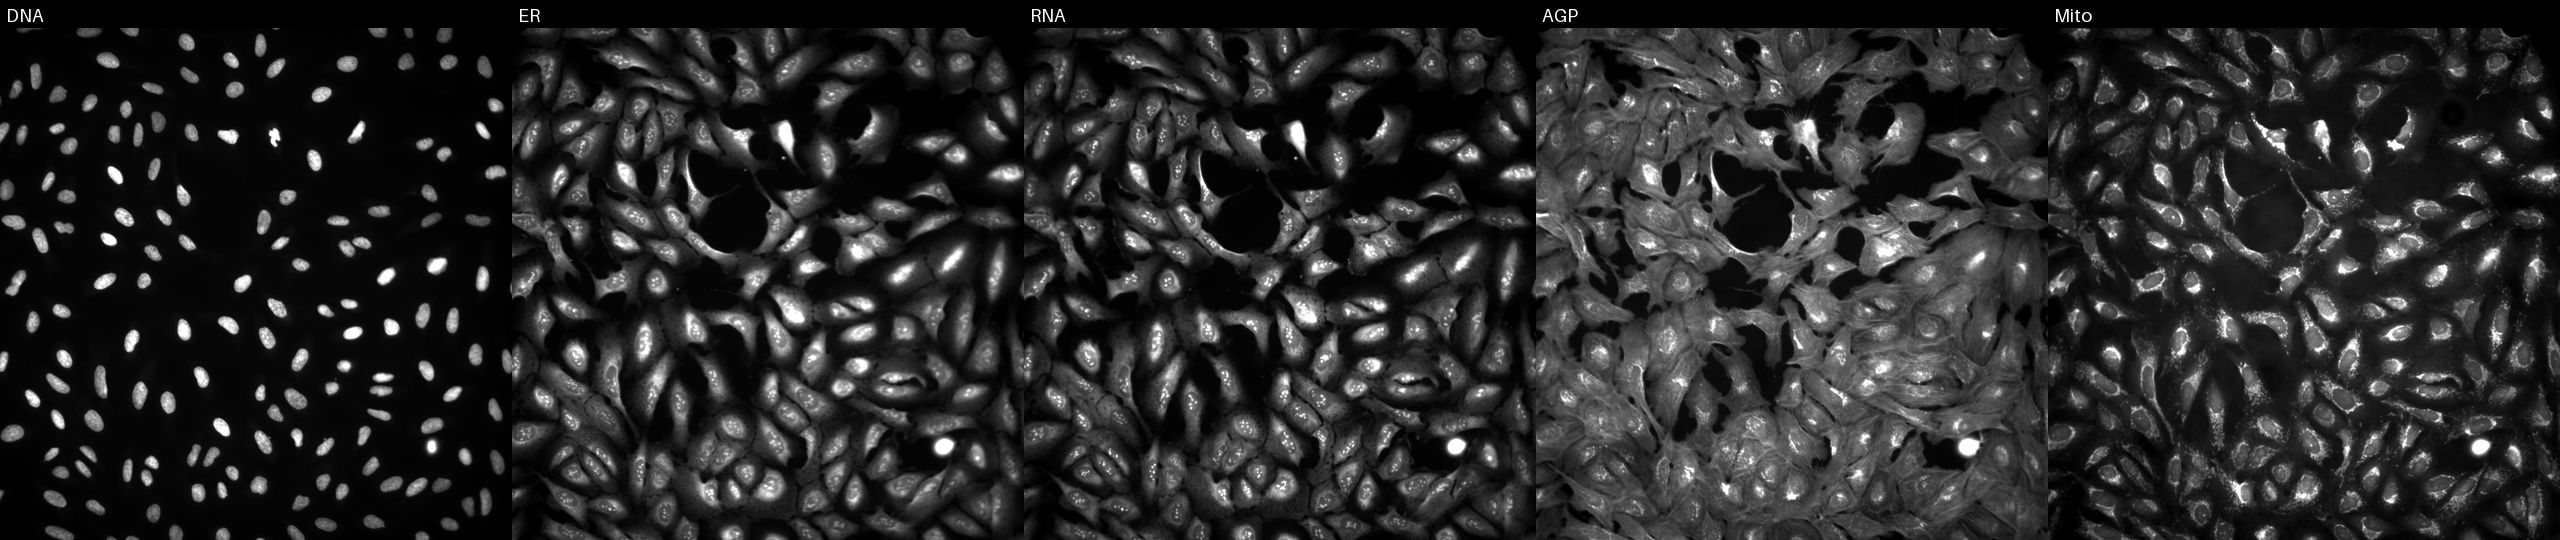
U2OS cells, Cell Painting assay, expressing HcRed (ORF negative control). The five panels, left to right, show DNA, ER, RNA, AGP, and Mito. Each panel is percentile-stretched 16-bit fluorescence. Source 4, plate BR00124784, well L20.